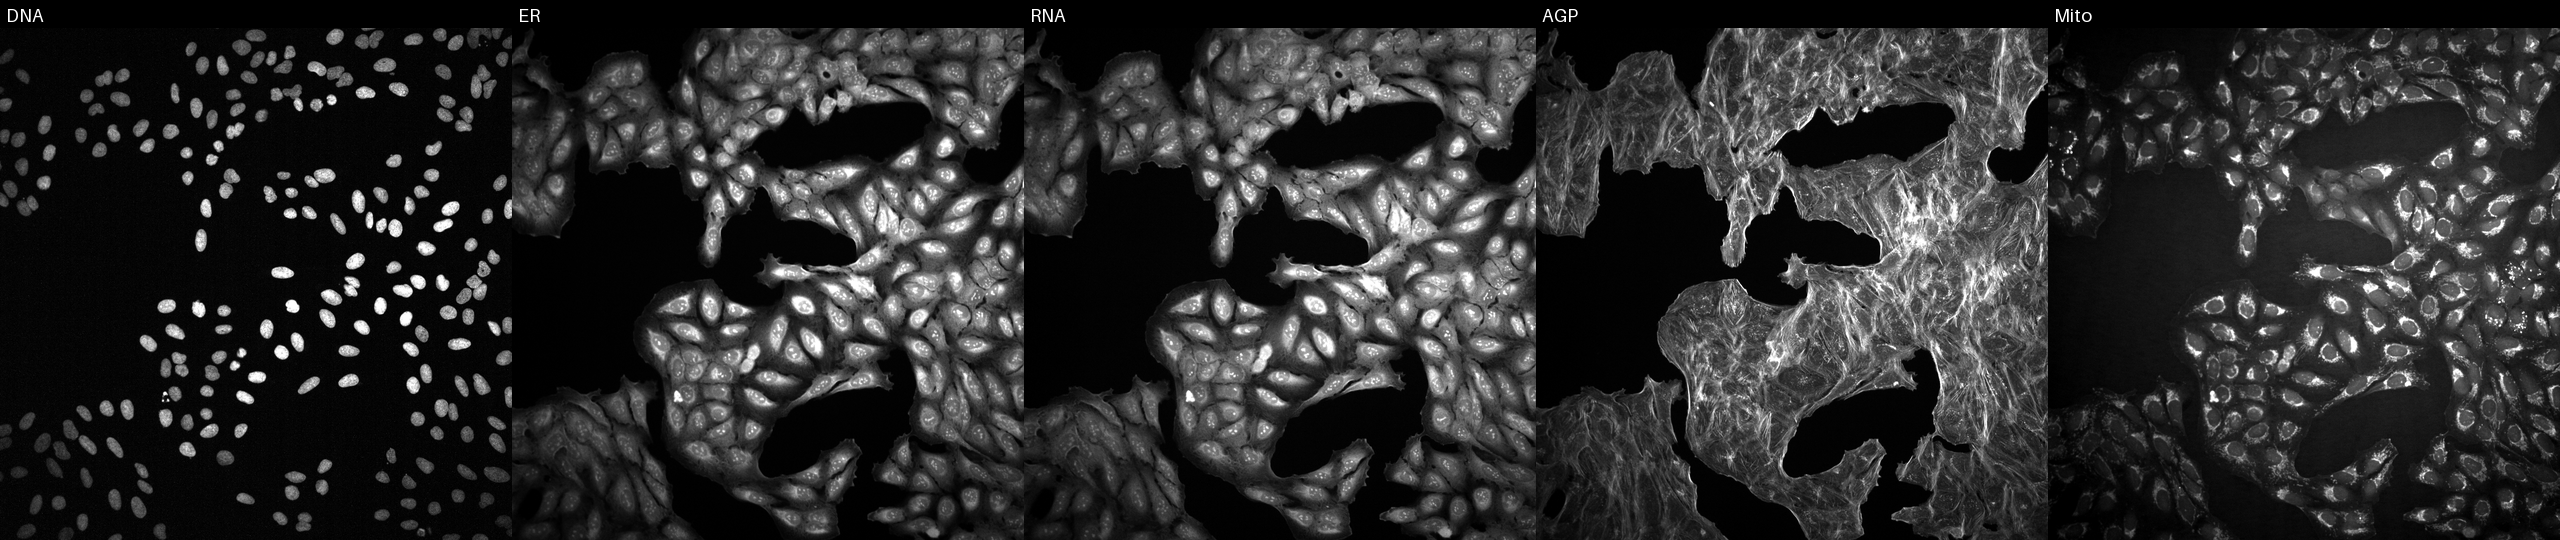
Five-channel Cell Painting image of U2OS cells treated with quinidine (positive-control compound). From left to right: DNA, ER, RNA, AGP, and Mito. Source 2, plate 1053601763, well C24.